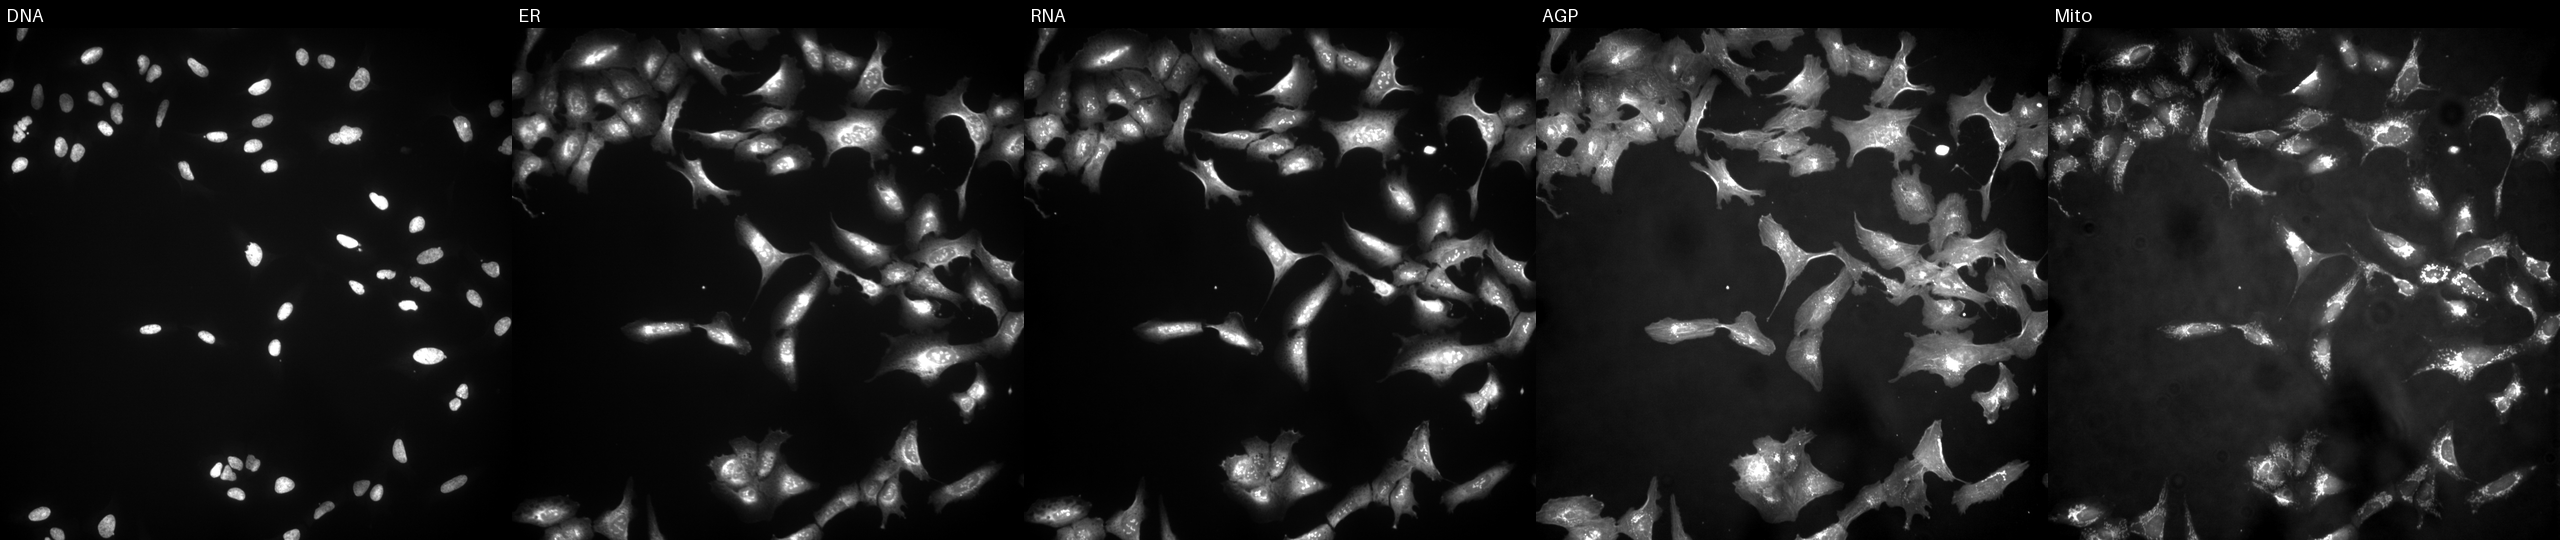
The five panels, left to right, show DNA (nuclei); ER (endoplasmic reticulum); RNA (nucleoli and cytoplasmic RNA); AGP (actin cytoskeleton, Golgi, and plasma membrane); Mito (mitochondria). U2OS osteosarcoma cells overexpressing PRIM1 via ORF transduction. Cell Painting assay, JUMP-CP dataset. Source 4, plate BR00123506, well G08.